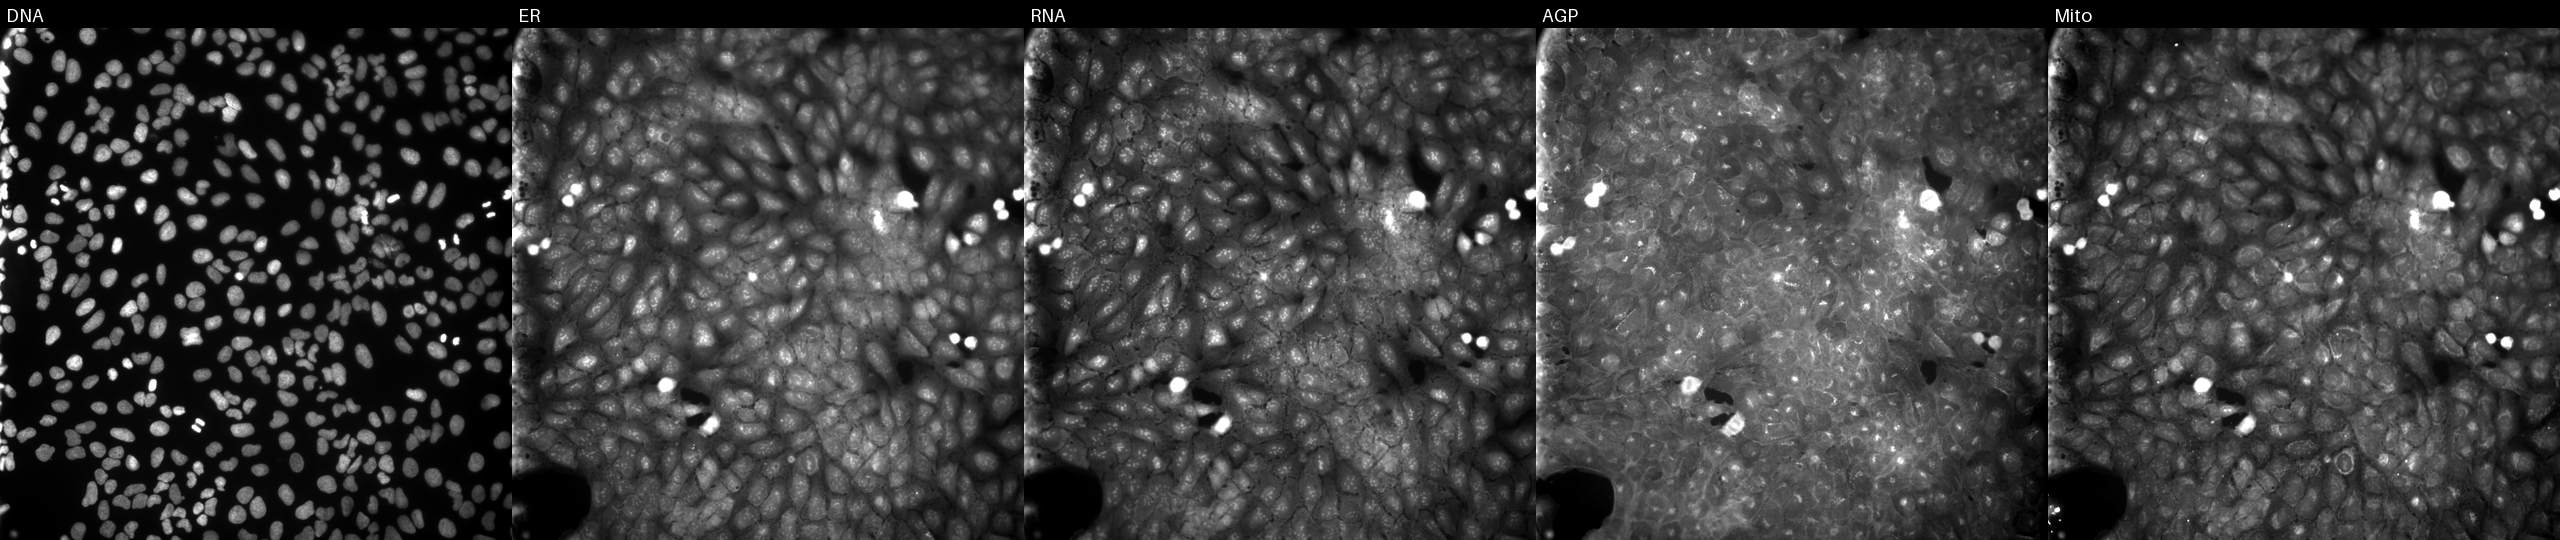
Five-channel Cell Painting image of U2OS cells exposed to a small-molecule compound (InChIKey QVXBMWPAYUCPFT-UHFFFAOYSA-N) (JUMP id JCP2022_076218). The five panels, left to right, show DNA (nuclei); ER (endoplasmic reticulum); RNA (nucleoli and cytoplasmic RNA); AGP (actin cytoskeleton, Golgi, and plasma membrane); Mito (mitochondria).